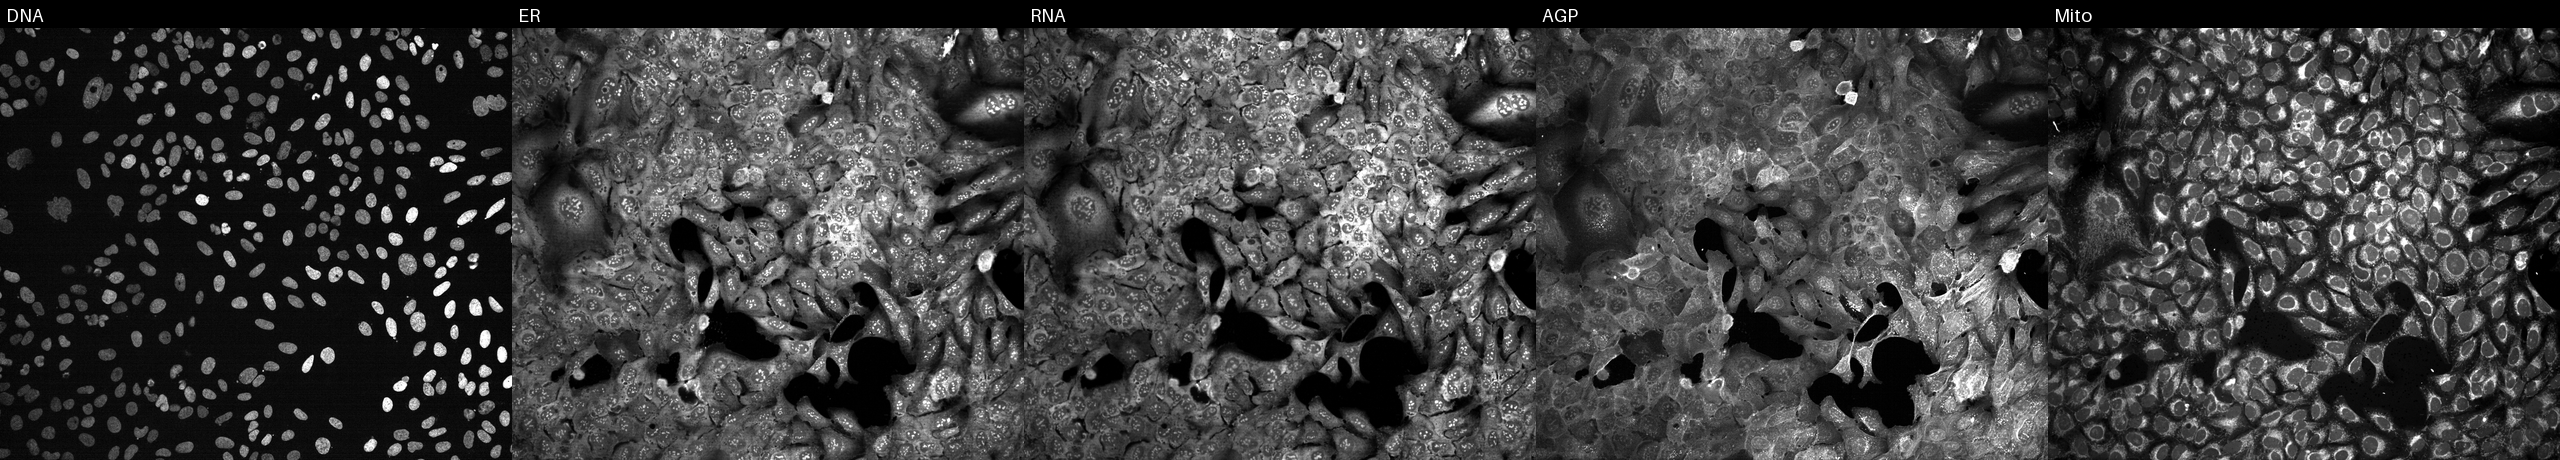
Five-channel Cell Painting image of U2OS cells CRISPR-edited to disrupt KIF2C (JUMP id JCP2022_803680). Panels show, left to right, DNA (nuclei); ER (endoplasmic reticulum); RNA (nucleoli and cytoplasmic RNA); AGP (actin cytoskeleton, Golgi, and plasma membrane); Mito (mitochondria).